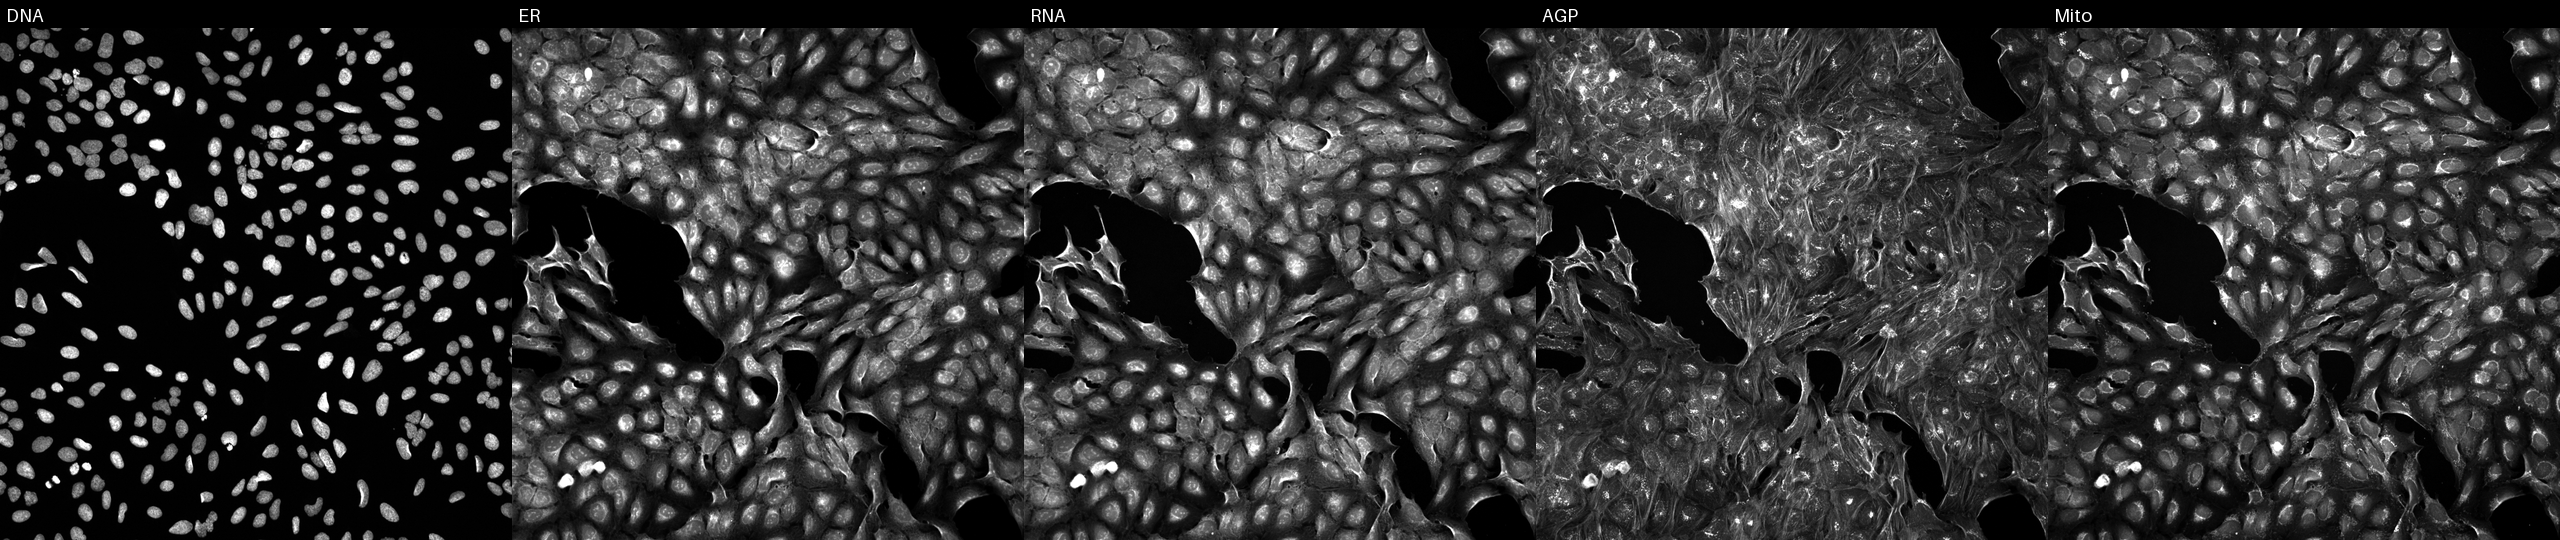
Five-channel Cell Painting image of U2OS cells treated with a small-molecule compound (InChIKey KOKUVVGUBKESRS-UHFFFAOYSA-N). From left to right: Hoechst 33342, concanavalin A, SYTO 14, phalloidin and WGA, MitoTracker.